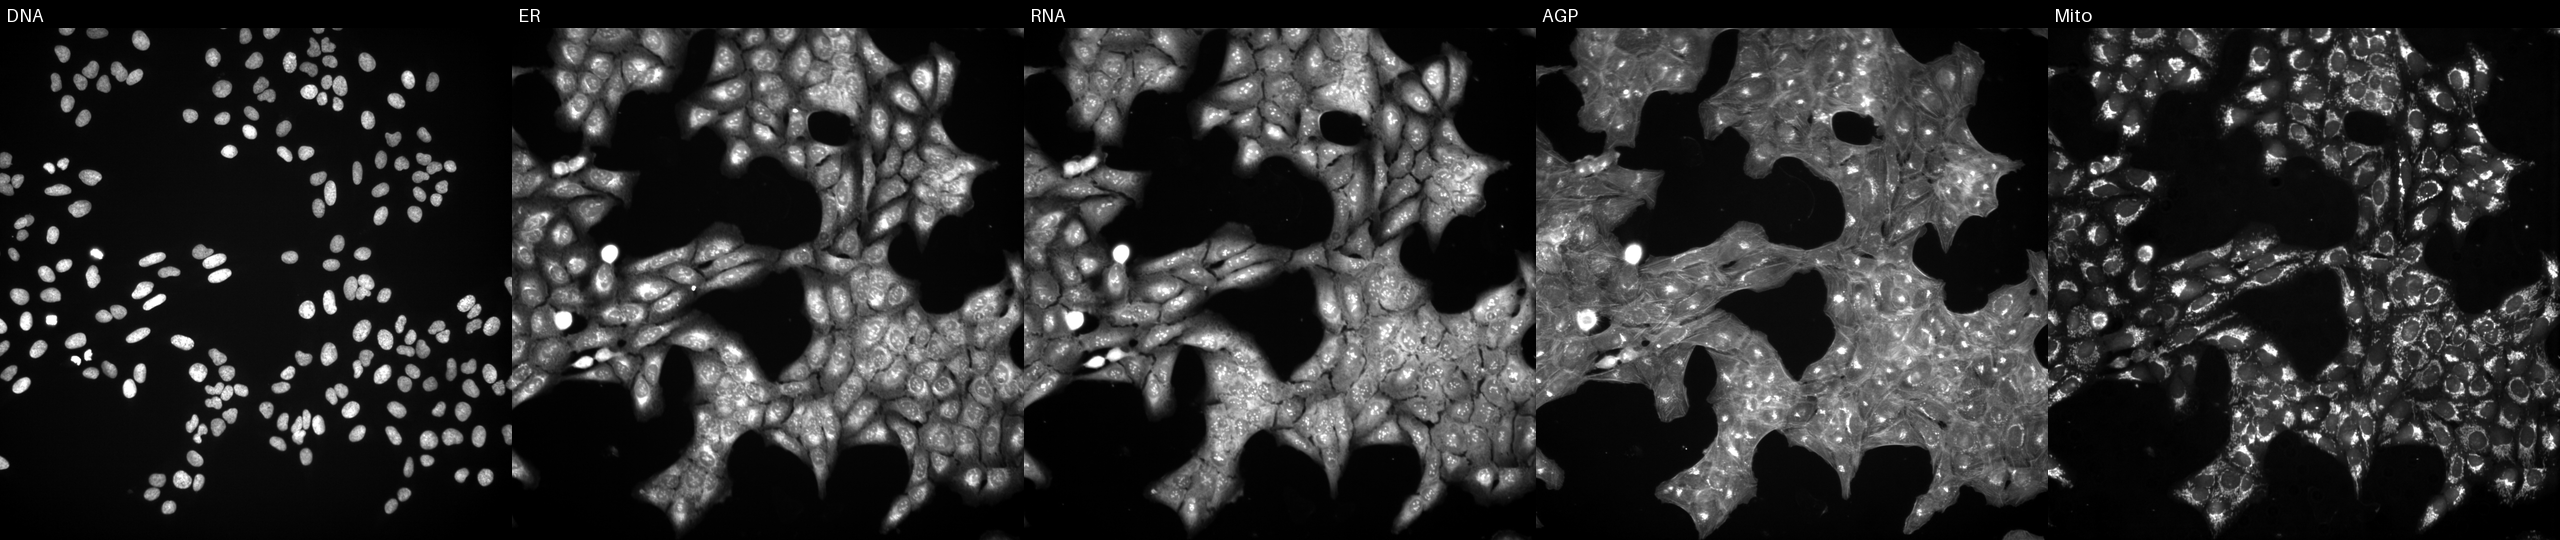
Panels show, left to right, DNA, ER, RNA, AGP, and Mito. U2OS osteosarcoma cells treated with a small-molecule compound (InChIKey APQWBVJHOHPBFH-UHFFFAOYSA-N) (JUMP id JCP2022_002987). Cell Painting assay, JUMP-CP dataset. Source 3, plate BR5867b3, well C15.